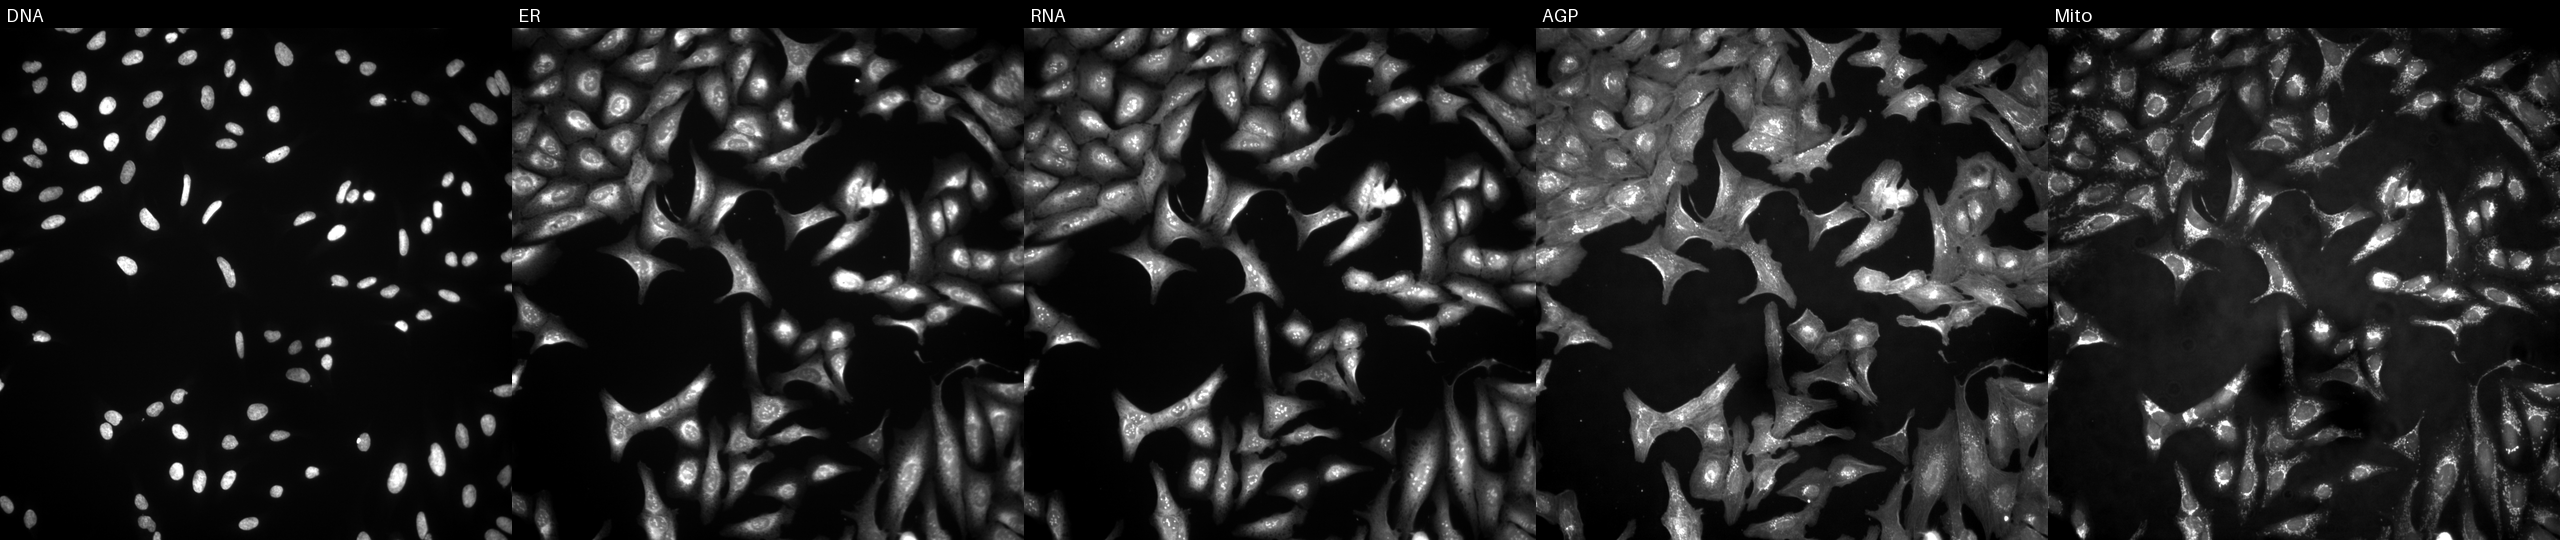
Five-channel Cell Painting image of U2OS cells transduced with an ORF construct for ARHGAP12. The five panels, left to right, show Hoechst 33342, concanavalin A, SYTO 14, phalloidin and WGA, MitoTracker. Source 4, plate BR00124790, well M24.